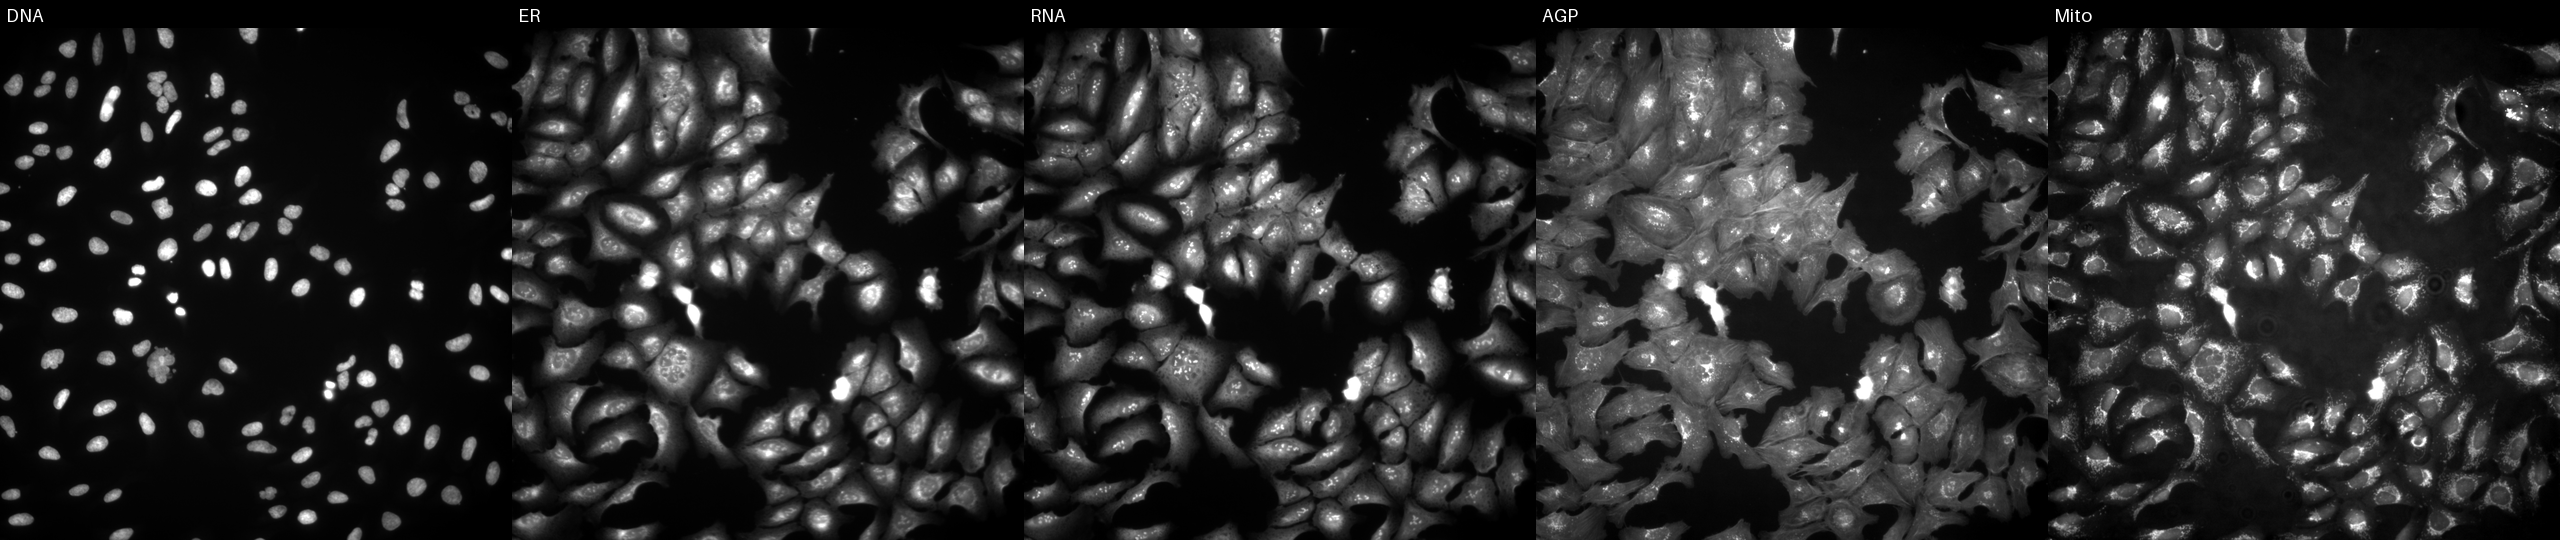
JUMP Cell Painting — ORF plate. U2OS cells transduced with an ORF construct for LINC00638. Panels show, left to right, Hoechst 33342, concanavalin A, SYTO 14, phalloidin and WGA, MitoTracker.